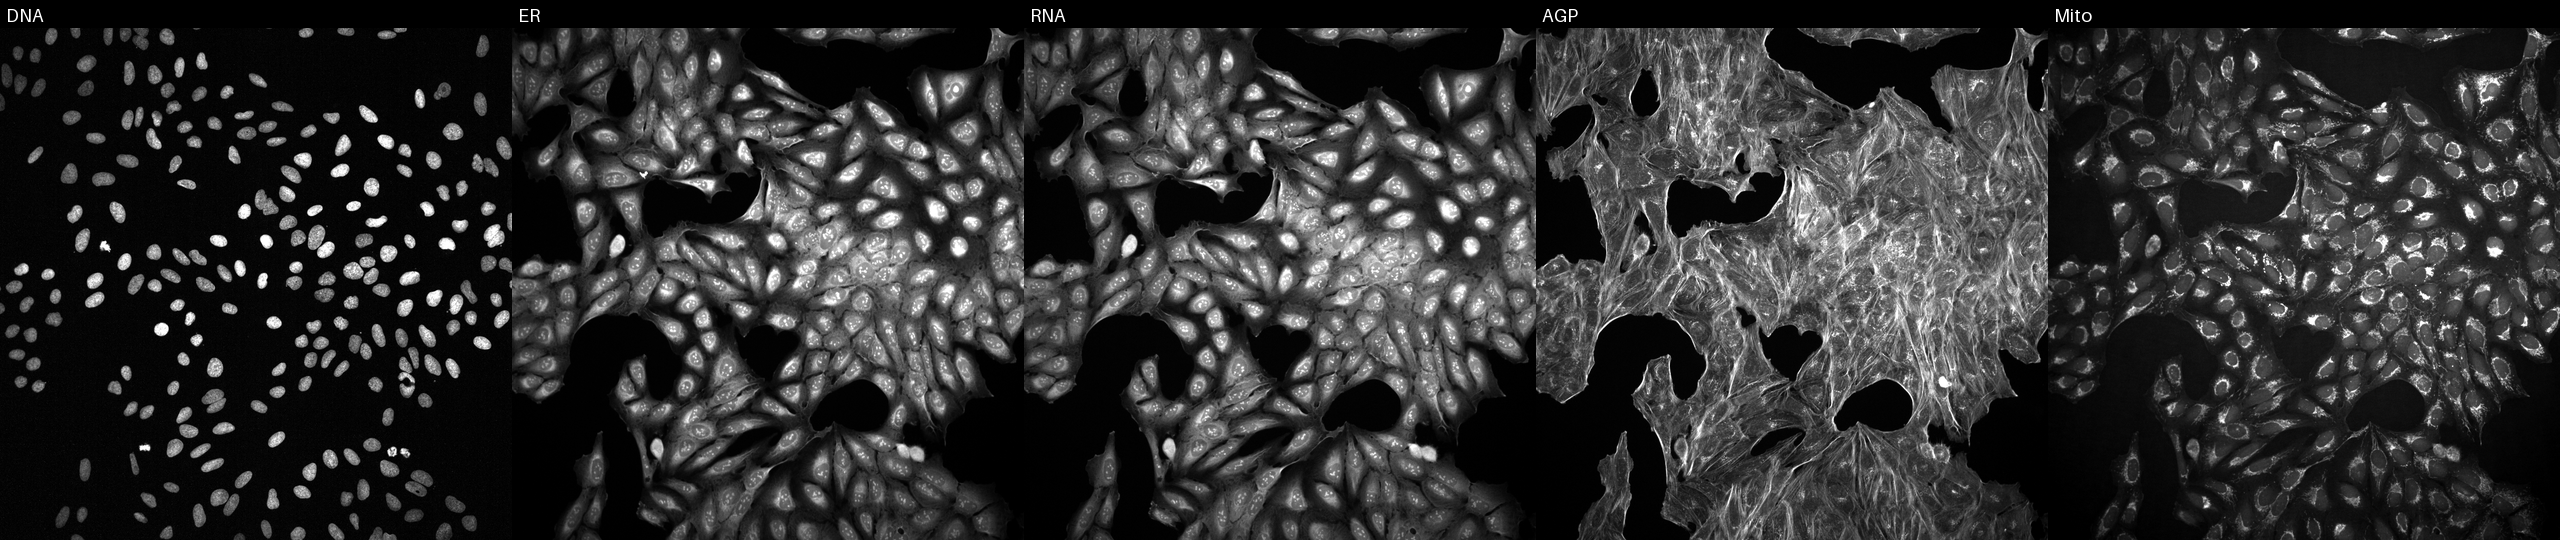
This image strip shows the five Cell Painting channels for a single field of U2OS cells treated with DMSO vehicle only (negative control). From left to right: DNA, ER, RNA, AGP, and Mito. Source 2, plate 1053601763, well M02.